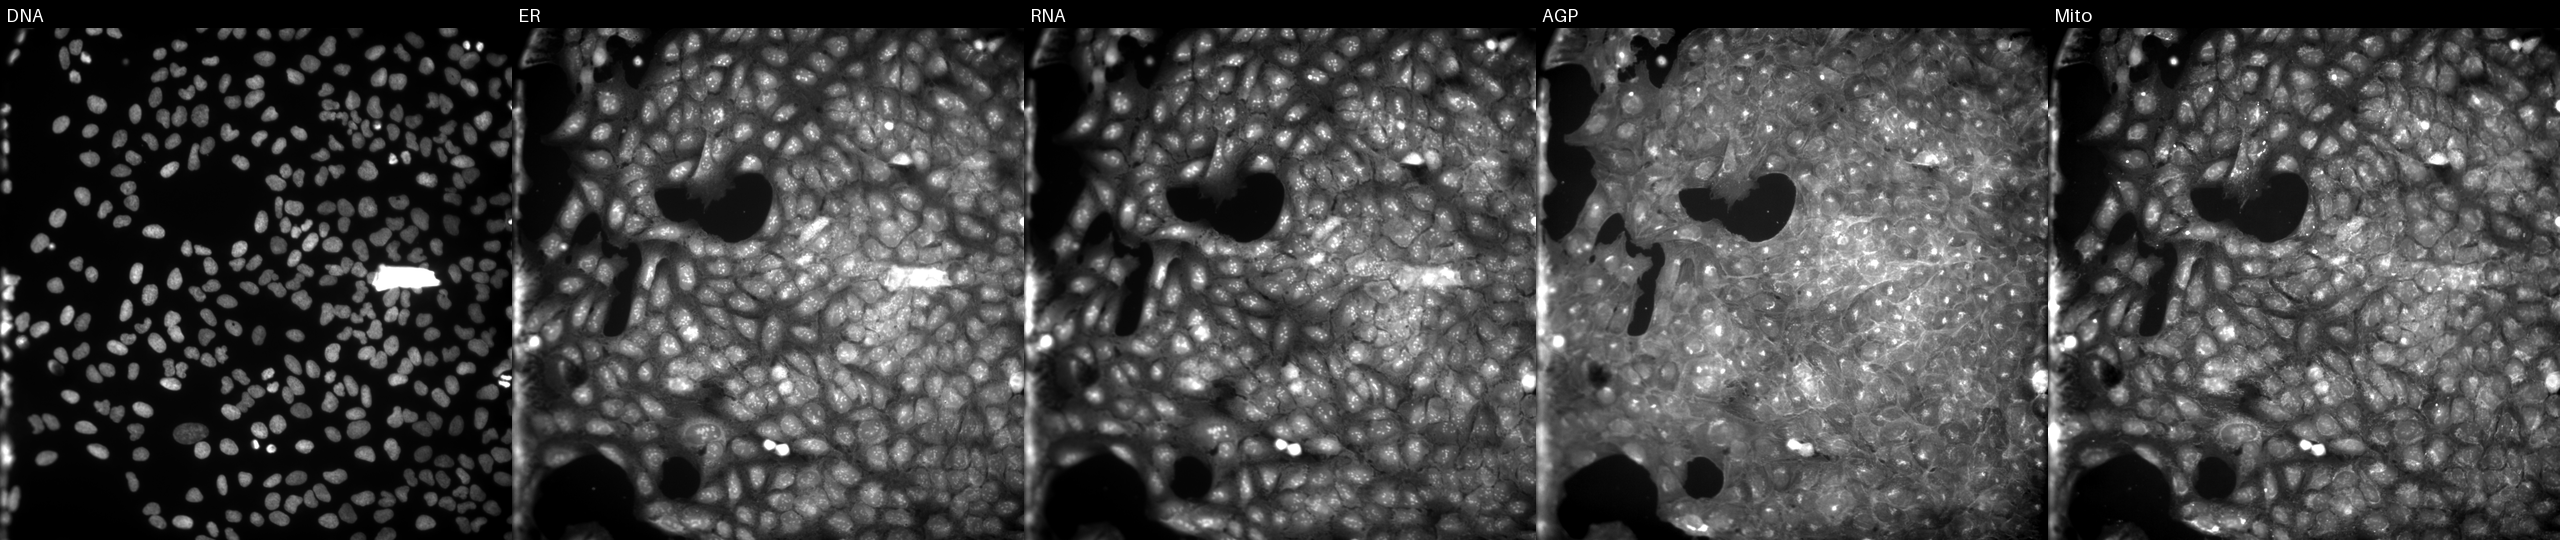
High-content fluorescence microscopy (Cell Painting). Cell line: U2OS. Perturbation: treated with aloxistatin (positive-control compound). From left to right: DNA, ER, RNA, AGP, and Mito.